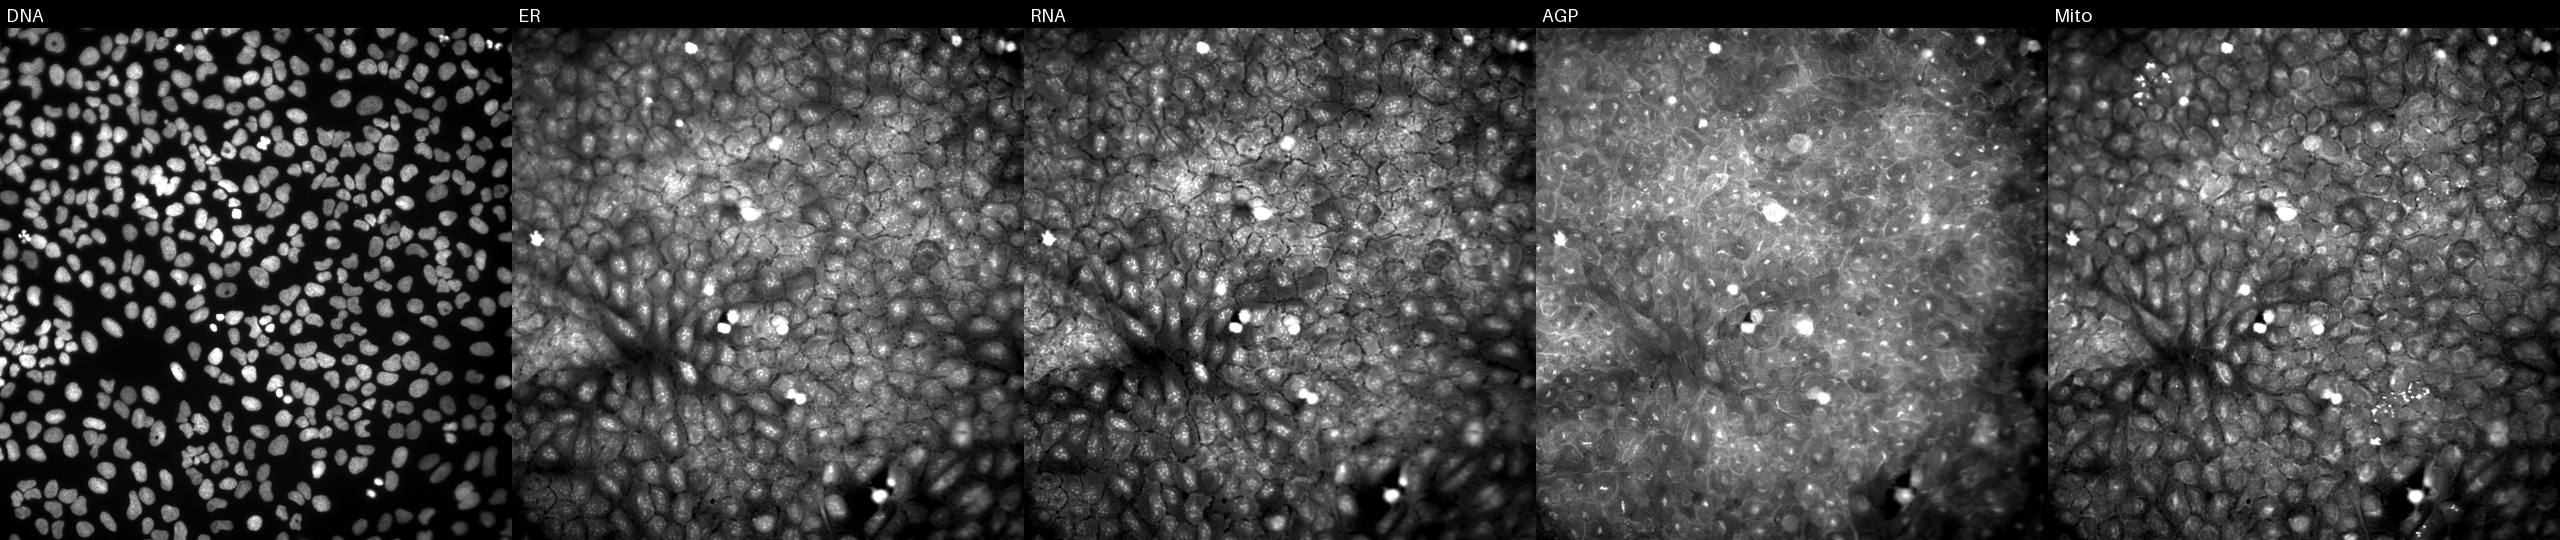
Five-channel Cell Painting image of U2OS cells perturbed with a small-molecule compound (InChIKey RUKCXNSKNMUKPN-UHFFFAOYSA-N) (JUMP id JCP2022_080796). Panels show, left to right, DNA (nuclei); ER (endoplasmic reticulum); RNA (nucleoli and cytoplasmic RNA); AGP (actin cytoskeleton, Golgi, and plasma membrane); Mito (mitochondria).